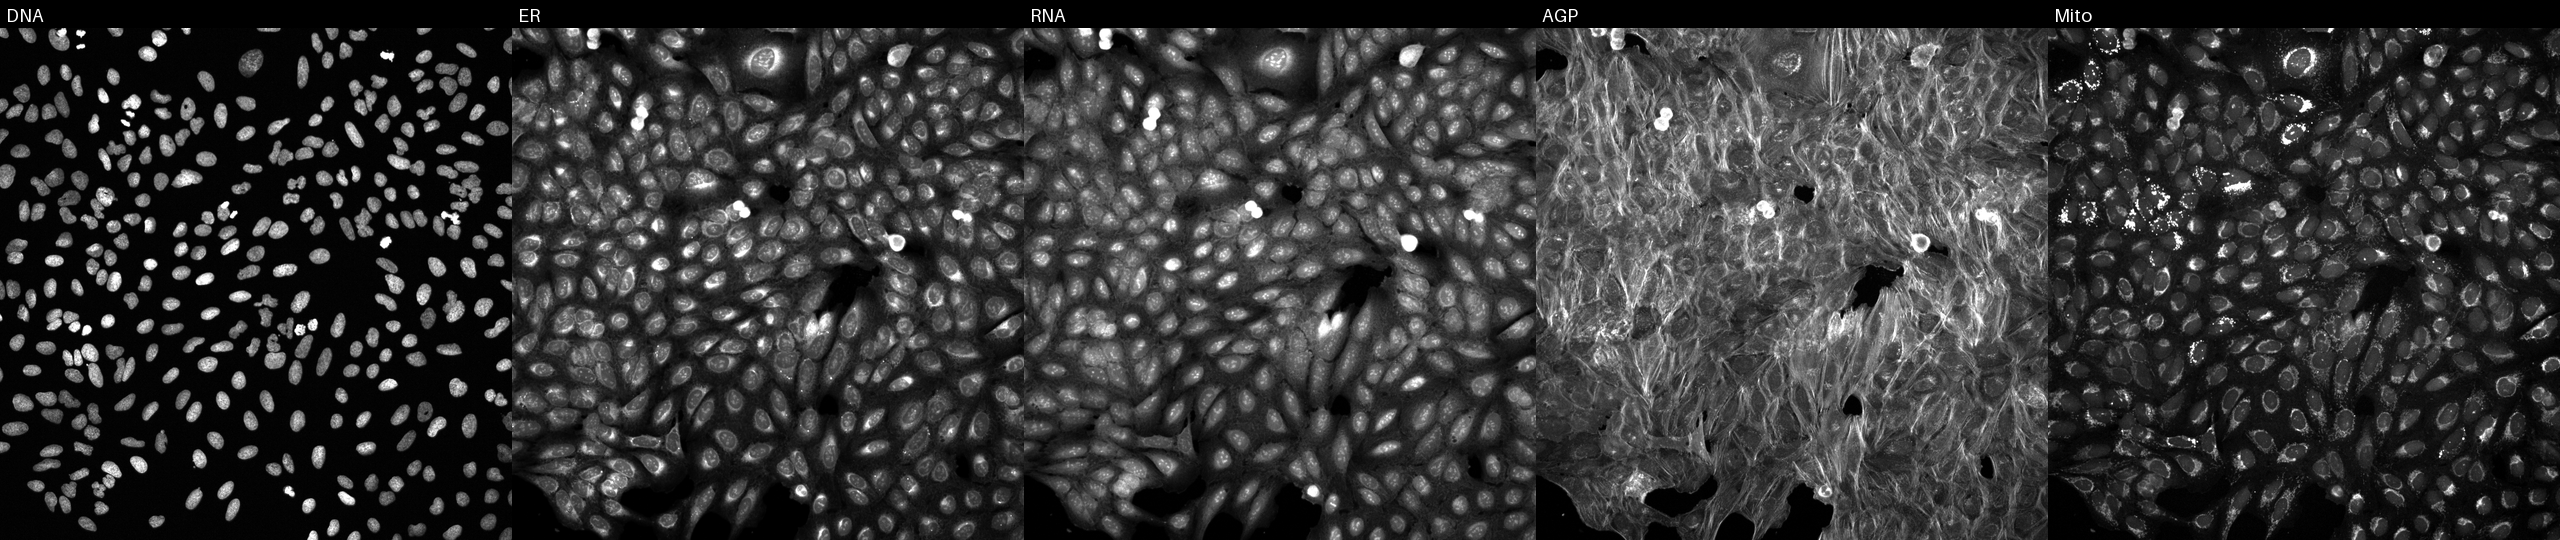
U2OS cells, Cell Painting assay, treated with DMSO vehicle only (negative control). Channels (left→right): Hoechst 33342, concanavalin A, SYTO 14, phalloidin and WGA, MitoTracker. Each panel is percentile-stretched 16-bit fluorescence.